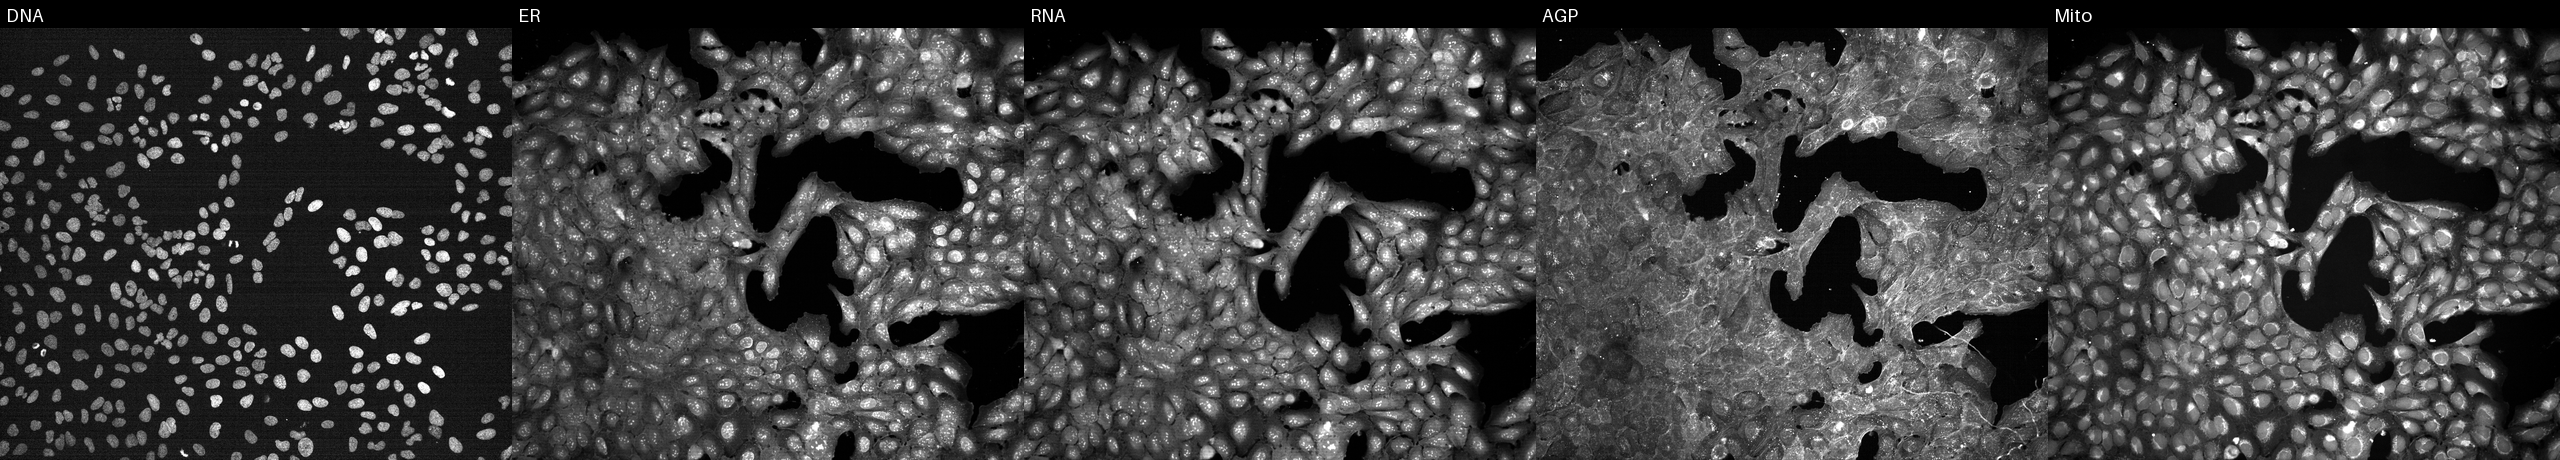
The five panels, left to right, show Hoechst 33342, concanavalin A, SYTO 14, phalloidin and WGA, MitoTracker. U2OS osteosarcoma cells exposed to a small-molecule compound (InChIKey HGVDHZBSSITLCT-UHFFFAOYSA-N) (JUMP id JCP2022_030094). Cell Painting assay, JUMP-CP dataset.